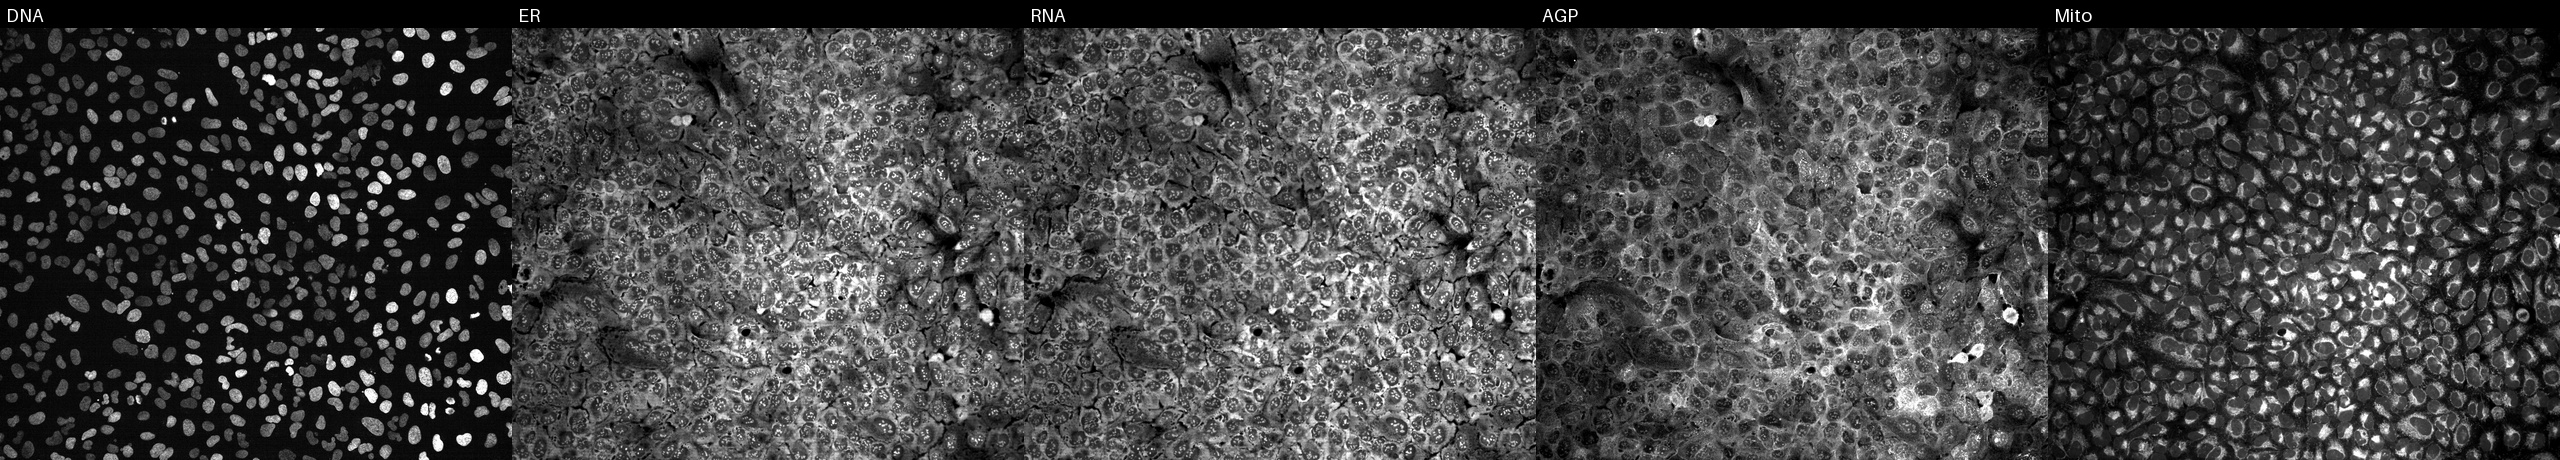
This image strip shows the five Cell Painting channels for a single field of U2OS cells following CRISPR knockout of ENC1. The five panels, left to right, show Hoechst 33342, concanavalin A, SYTO 14, phalloidin and WGA, MitoTracker.